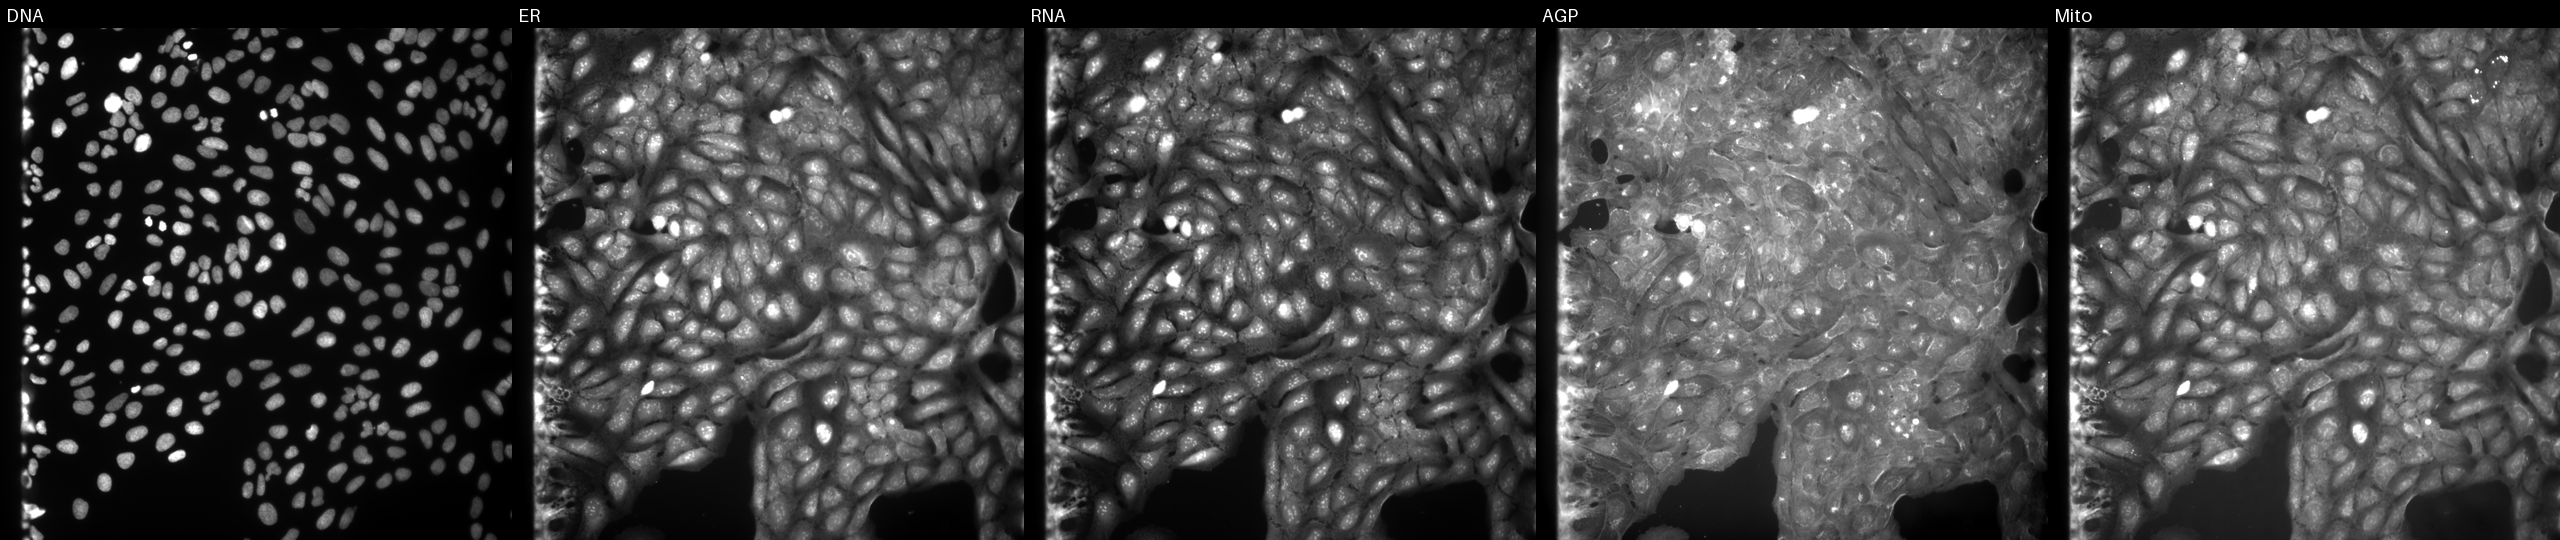
Five-channel Cell Painting image of U2OS cells perturbed with a small-molecule compound (InChIKey PZLAZHLMSZCPEY-UHFFFAOYSA-N) [SMILES: N=c1[nH]c2ccccc2n1Cc1ccccc1Cl] (JUMP id JCP2022_071976). From left to right: DNA, ER, RNA, AGP, and Mito.